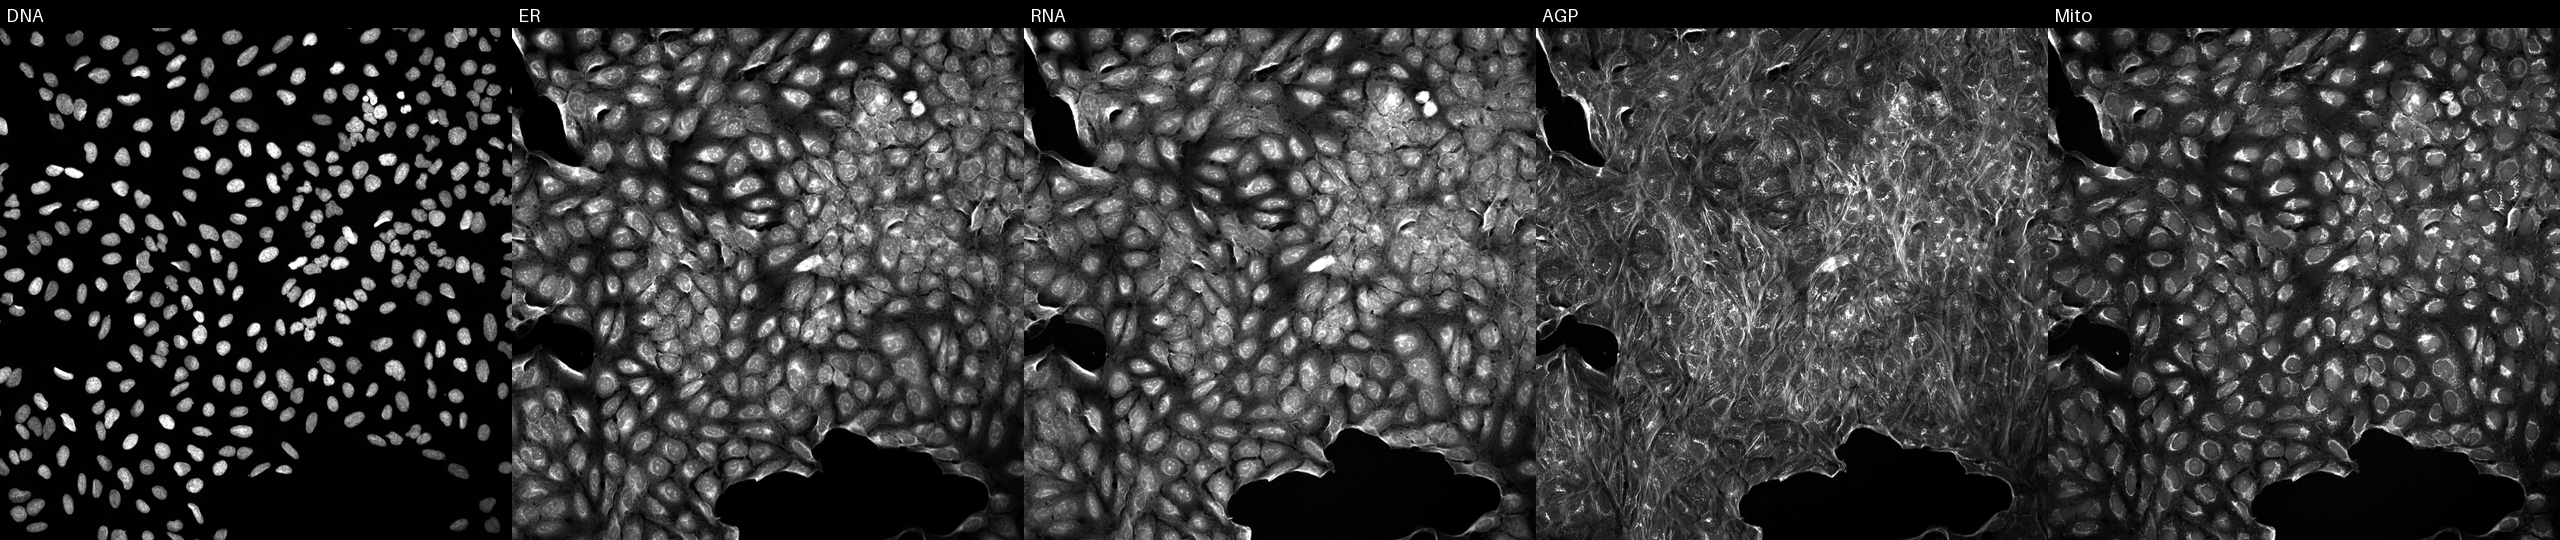
This image strip shows the five Cell Painting channels for a single field of U2OS cells perturbed with a small-molecule compound (InChIKey PYNXFZCZUAOOQC-UHFFFAOYSA-N). The five panels, left to right, show DNA, ER, RNA, AGP, and Mito.